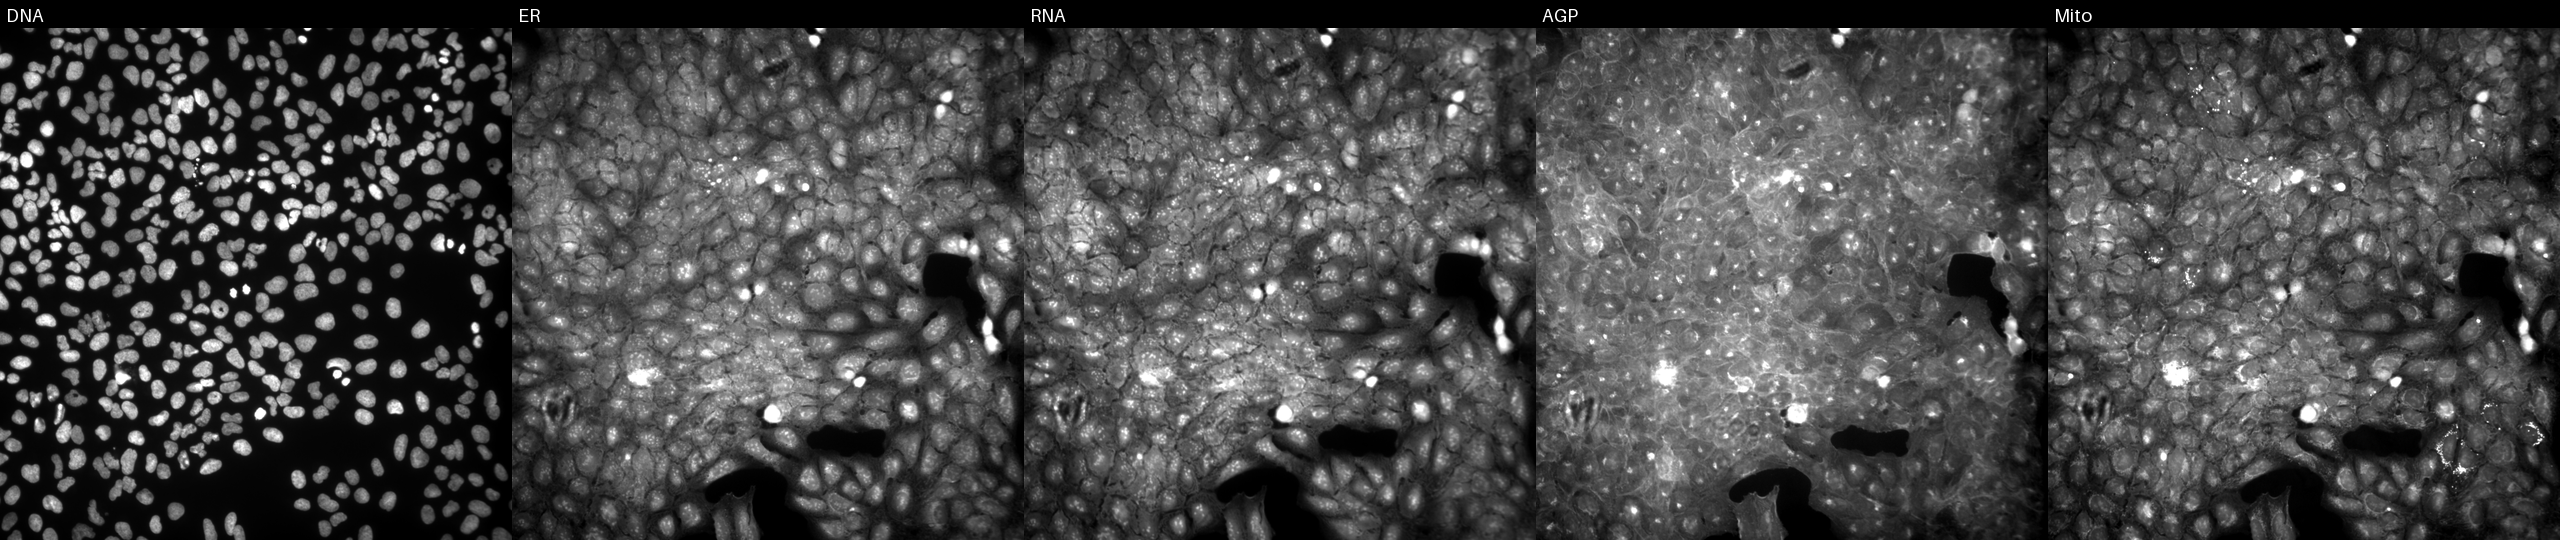
Panels show, left to right, Hoechst 33342, concanavalin A, SYTO 14, phalloidin and WGA, MitoTracker. U2OS osteosarcoma cells exposed to the positive-control compound aloxistatin. Cell Painting assay, JUMP-CP dataset. Source 9, plate GR00003381, well Q48.